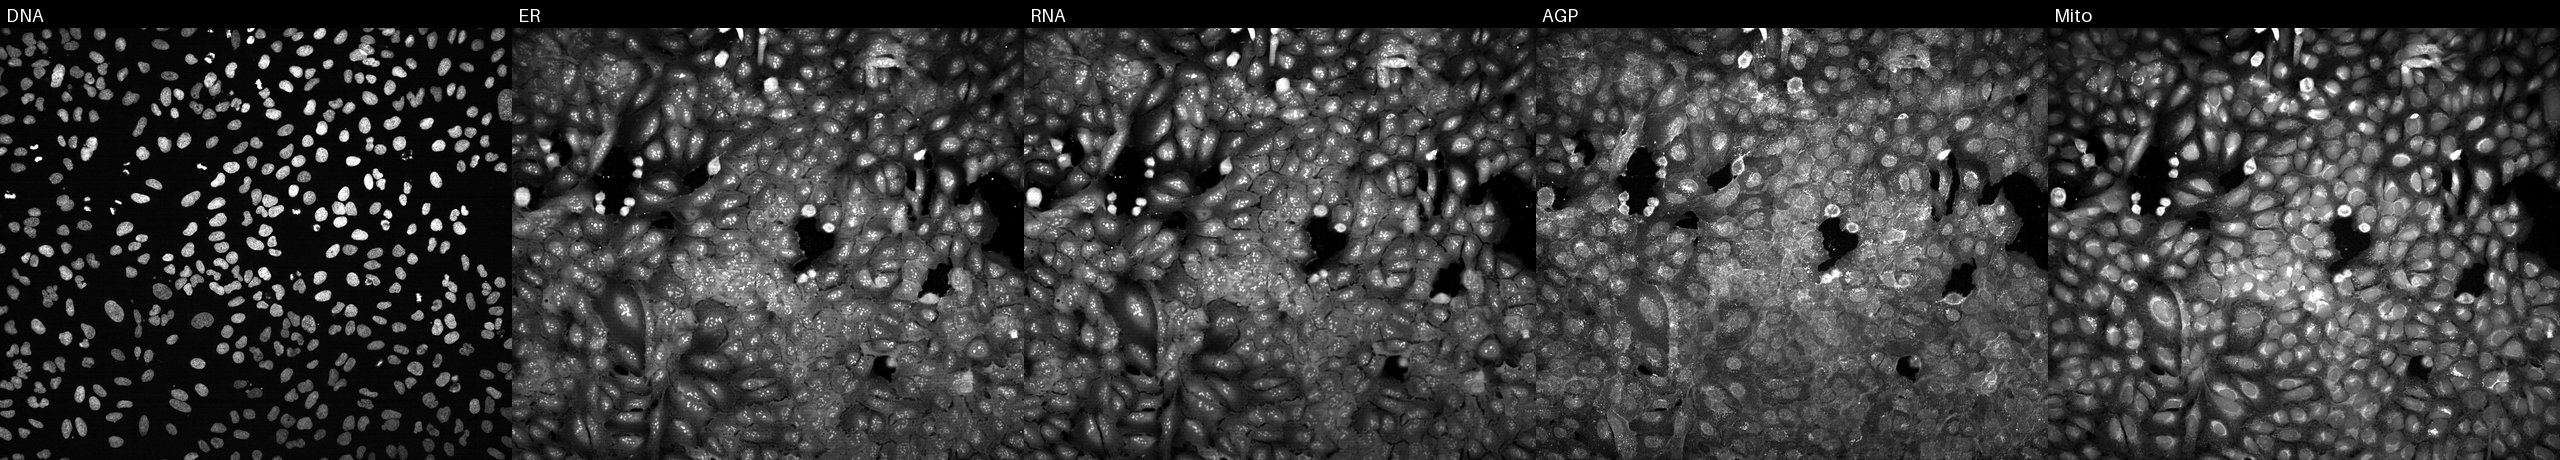
The five panels, left to right, show Hoechst 33342, concanavalin A, SYTO 14, phalloidin and WGA, MitoTracker. U2OS osteosarcoma cells CRISPR-edited to disrupt MRE11A. Cell Painting assay, JUMP-CP dataset.